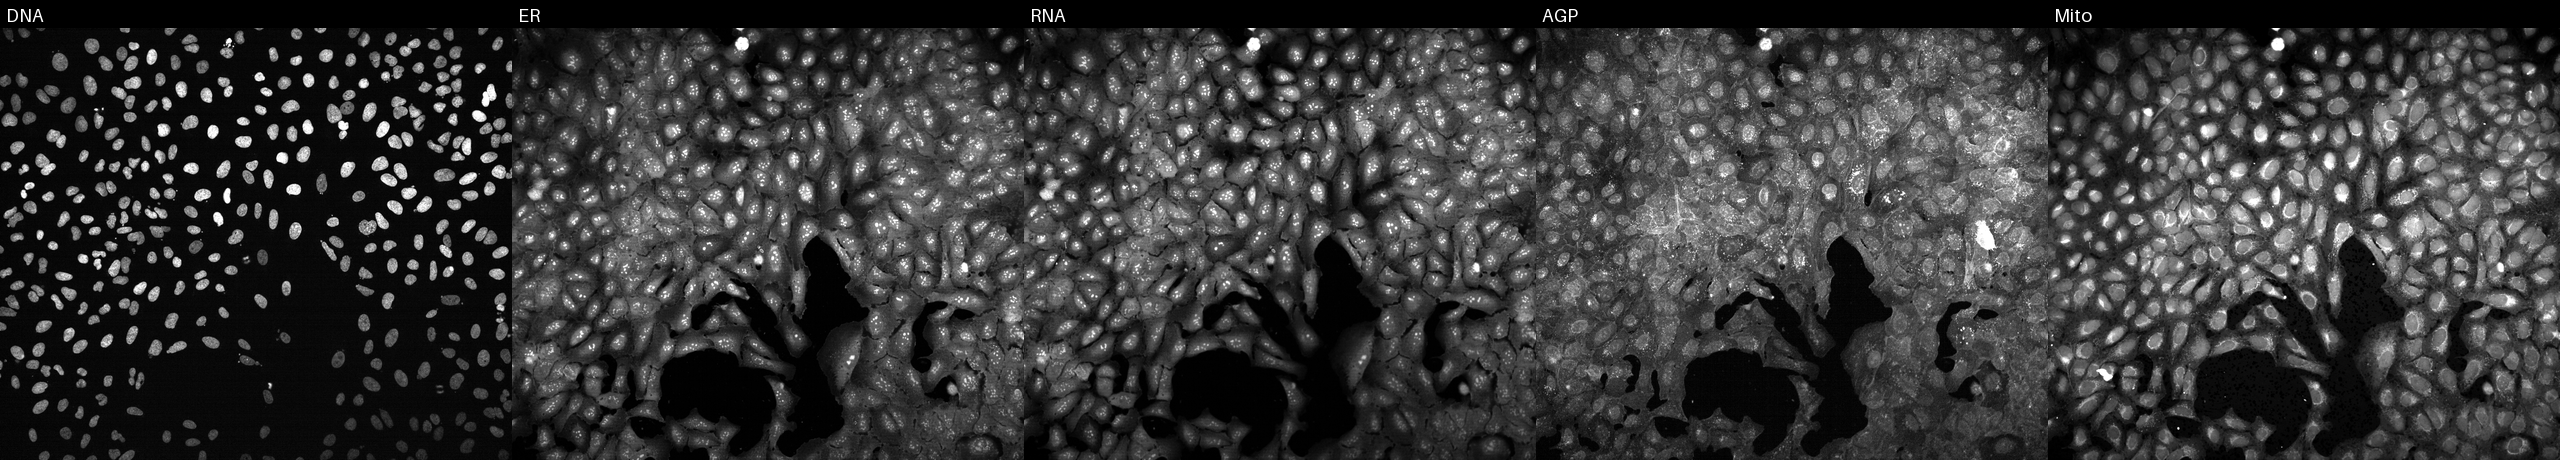
U2OS cells, Cell Painting assay, CRISPR-edited to disrupt SLC19A2 (JUMP id JCP2022_806405). From left to right: Hoechst 33342, concanavalin A, SYTO 14, phalloidin and WGA, MitoTracker. Each panel is percentile-stretched 16-bit fluorescence. Source 13, plate CP-CC9-R1-01, well O13.